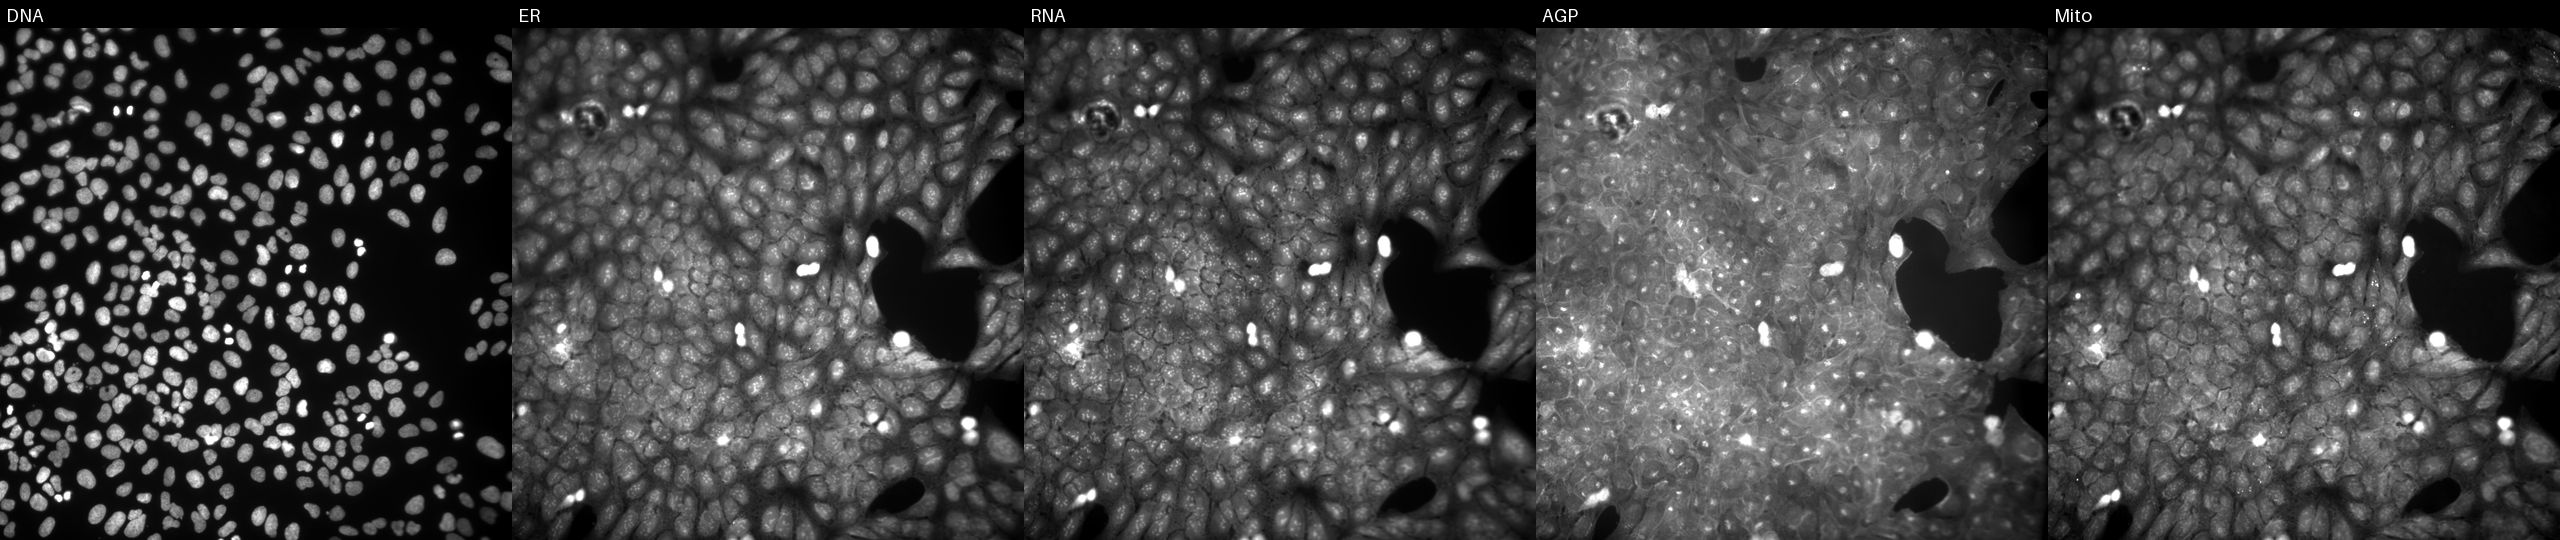
U2OS cells, Cell Painting assay, exposed to a small-molecule compound (InChIKey ZQVUJRQMQBMZEY-UHFFFAOYSA-N). Channels (left→right): Hoechst 33342, concanavalin A, SYTO 14, phalloidin and WGA, MitoTracker. Each panel is percentile-stretched 16-bit fluorescence. Source 9, plate GR00003382, well AF41.